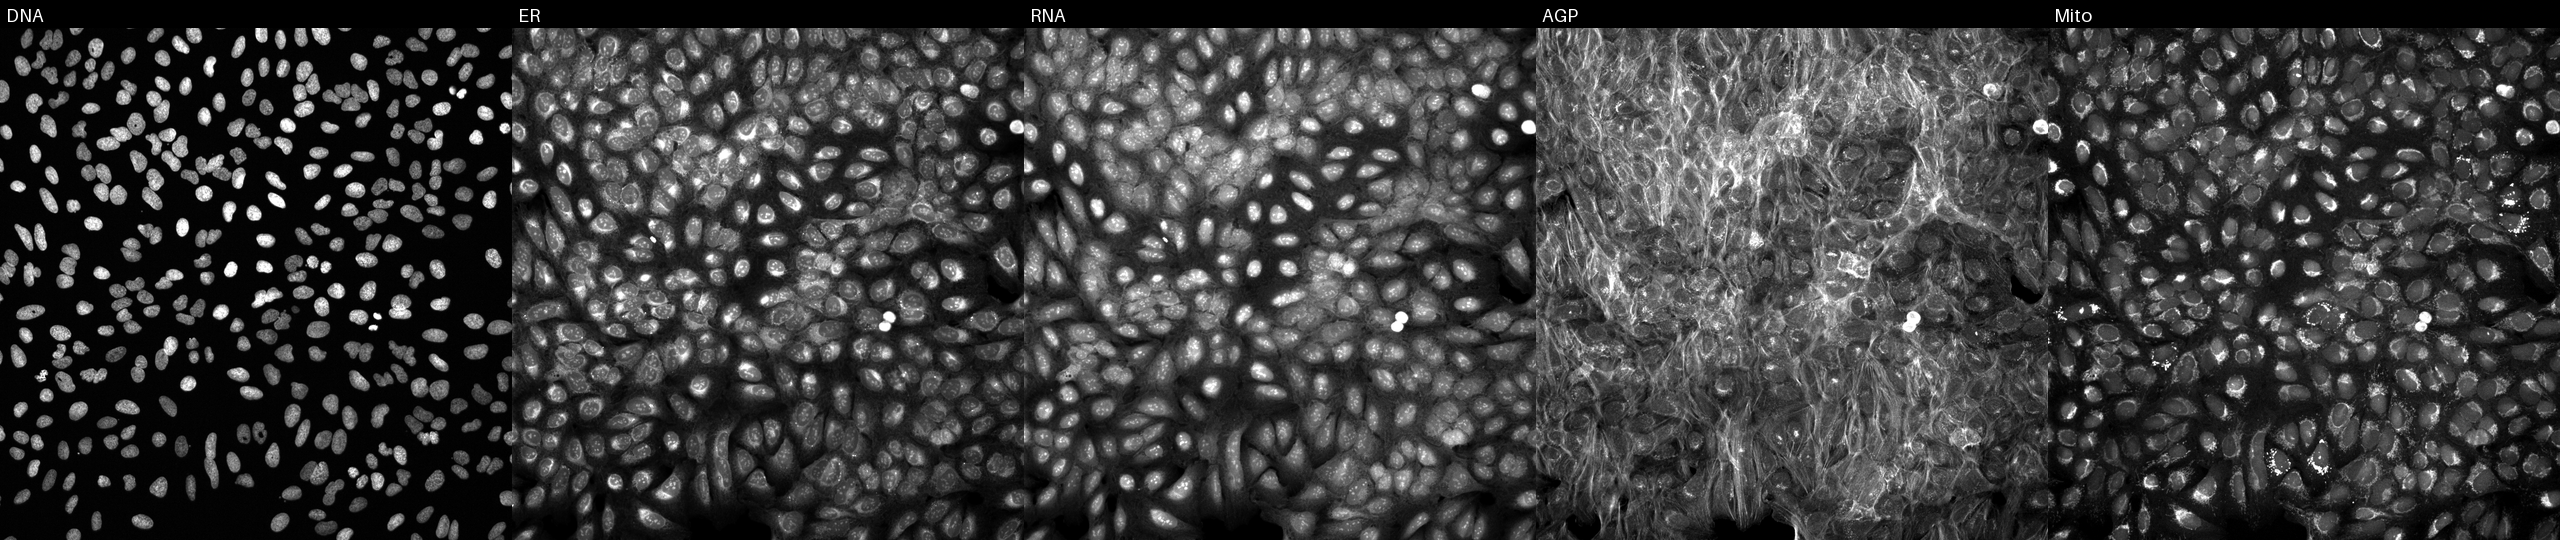
Five-channel Cell Painting image of U2OS cells exposed to DMSO alone as a negative control. From left to right: DNA (nuclei); ER (endoplasmic reticulum); RNA (nucleoli and cytoplasmic RNA); AGP (actin cytoskeleton, Golgi, and plasma membrane); Mito (mitochondria).